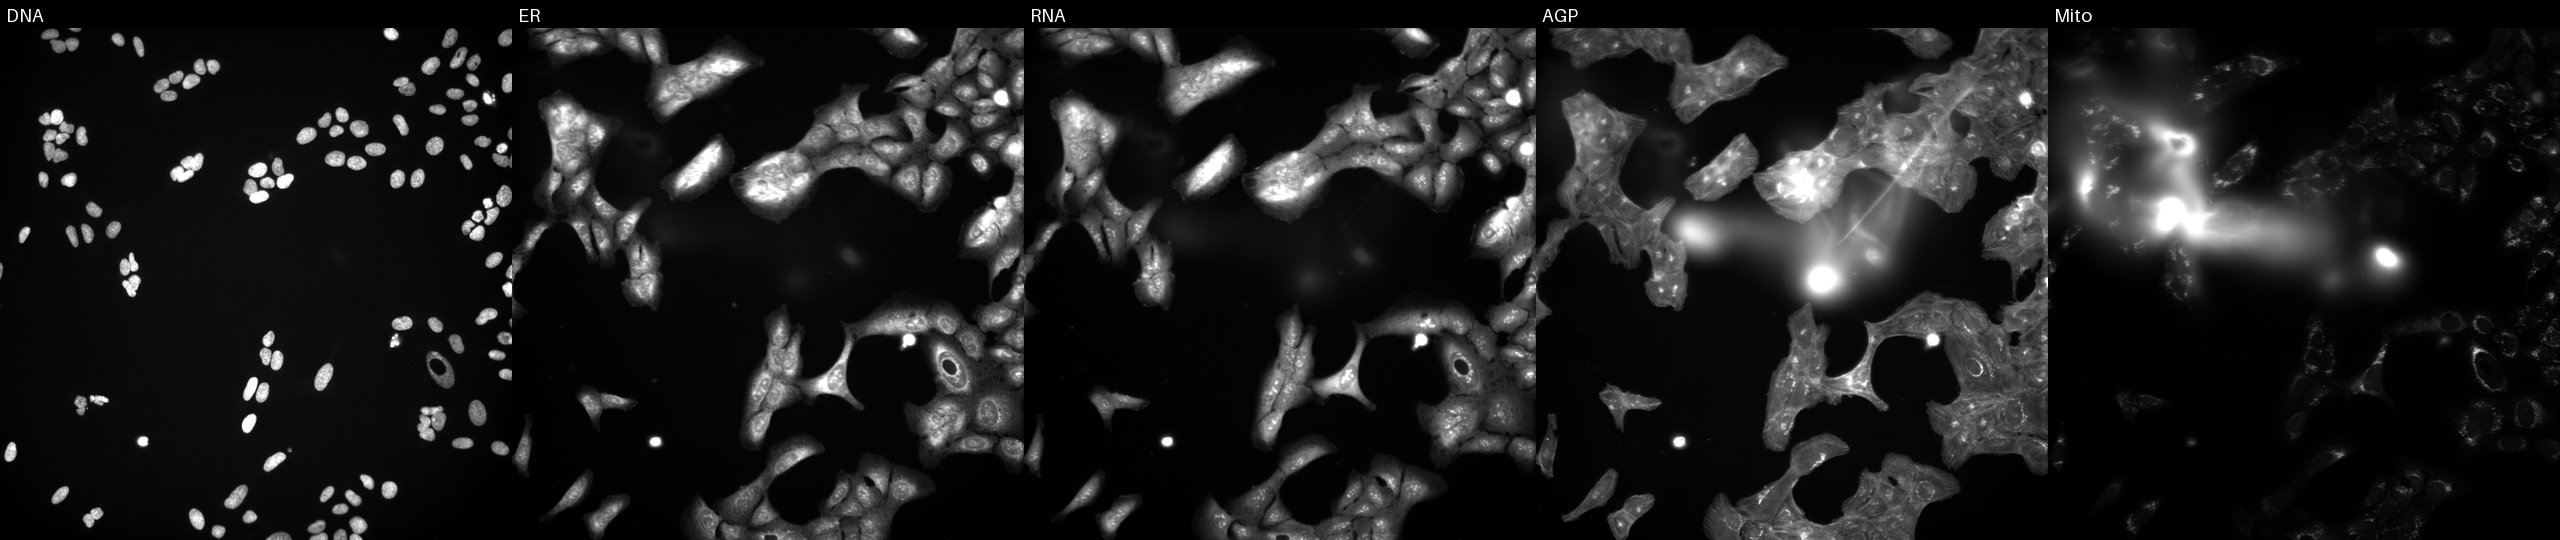
Channels (left→right): DNA (nuclei); ER (endoplasmic reticulum); RNA (nucleoli and cytoplasmic RNA); AGP (actin cytoskeleton, Golgi, and plasma membrane); Mito (mitochondria). U2OS osteosarcoma cells perturbed with a small-molecule compound (InChIKey WGZOTBUYUFBEPZ-UHFFFAOYSA-N). Cell Painting assay, JUMP-CP dataset.